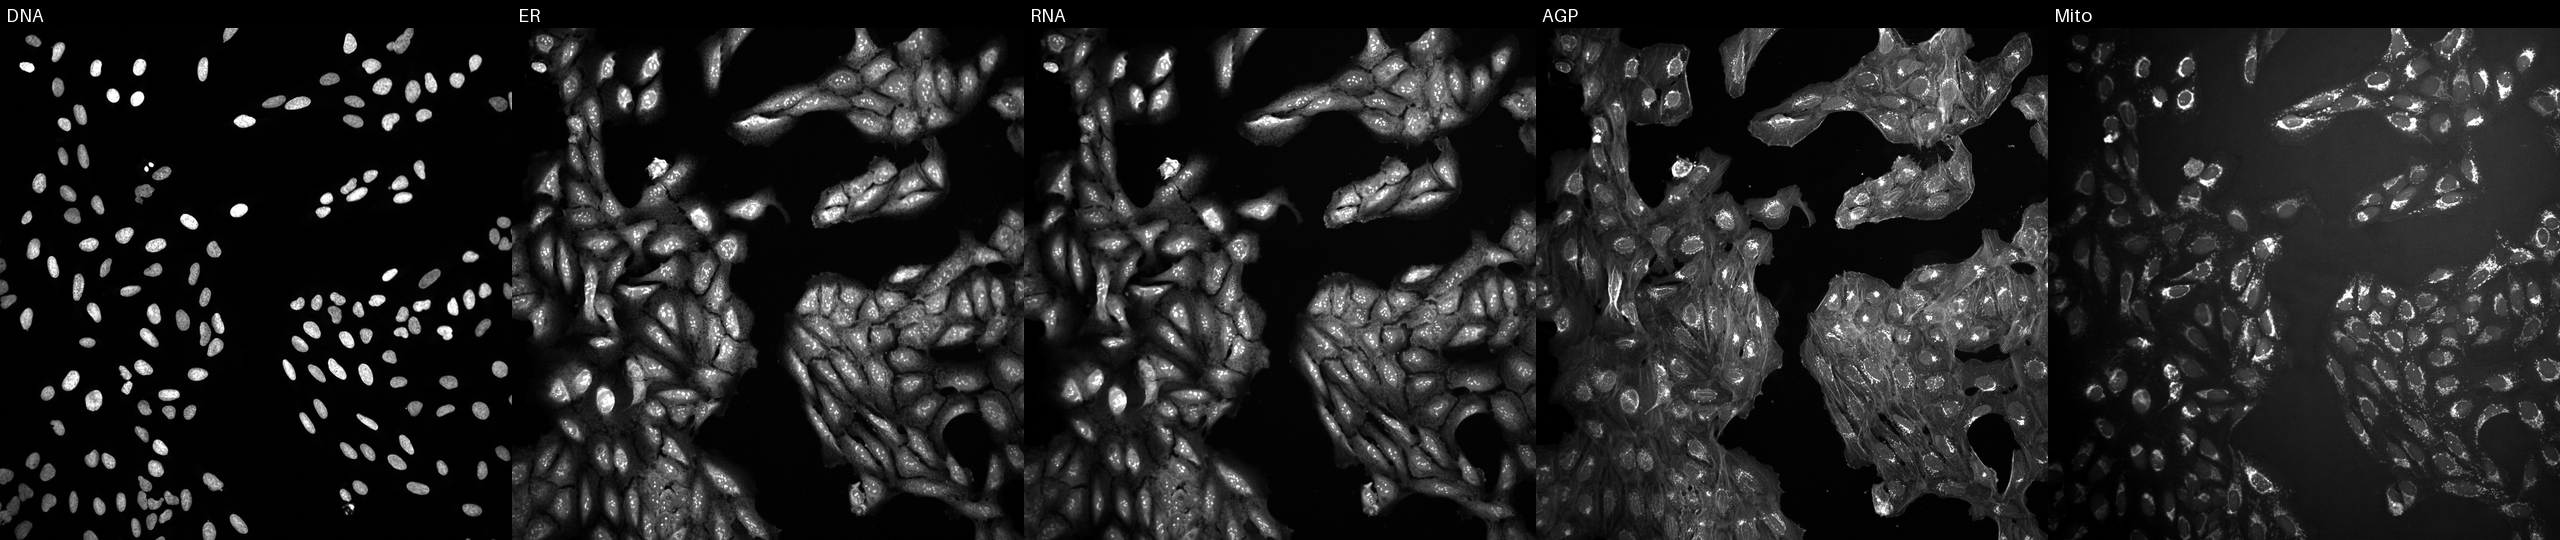
This image strip shows the five Cell Painting channels for a single field of U2OS cells treated with a small-molecule compound (InChIKey SGYOUKLPLVDOSI-UHFFFAOYSA-N). From left to right: DNA (nuclei); ER (endoplasmic reticulum); RNA (nucleoli and cytoplasmic RNA); AGP (actin cytoskeleton, Golgi, and plasma membrane); Mito (mitochondria).